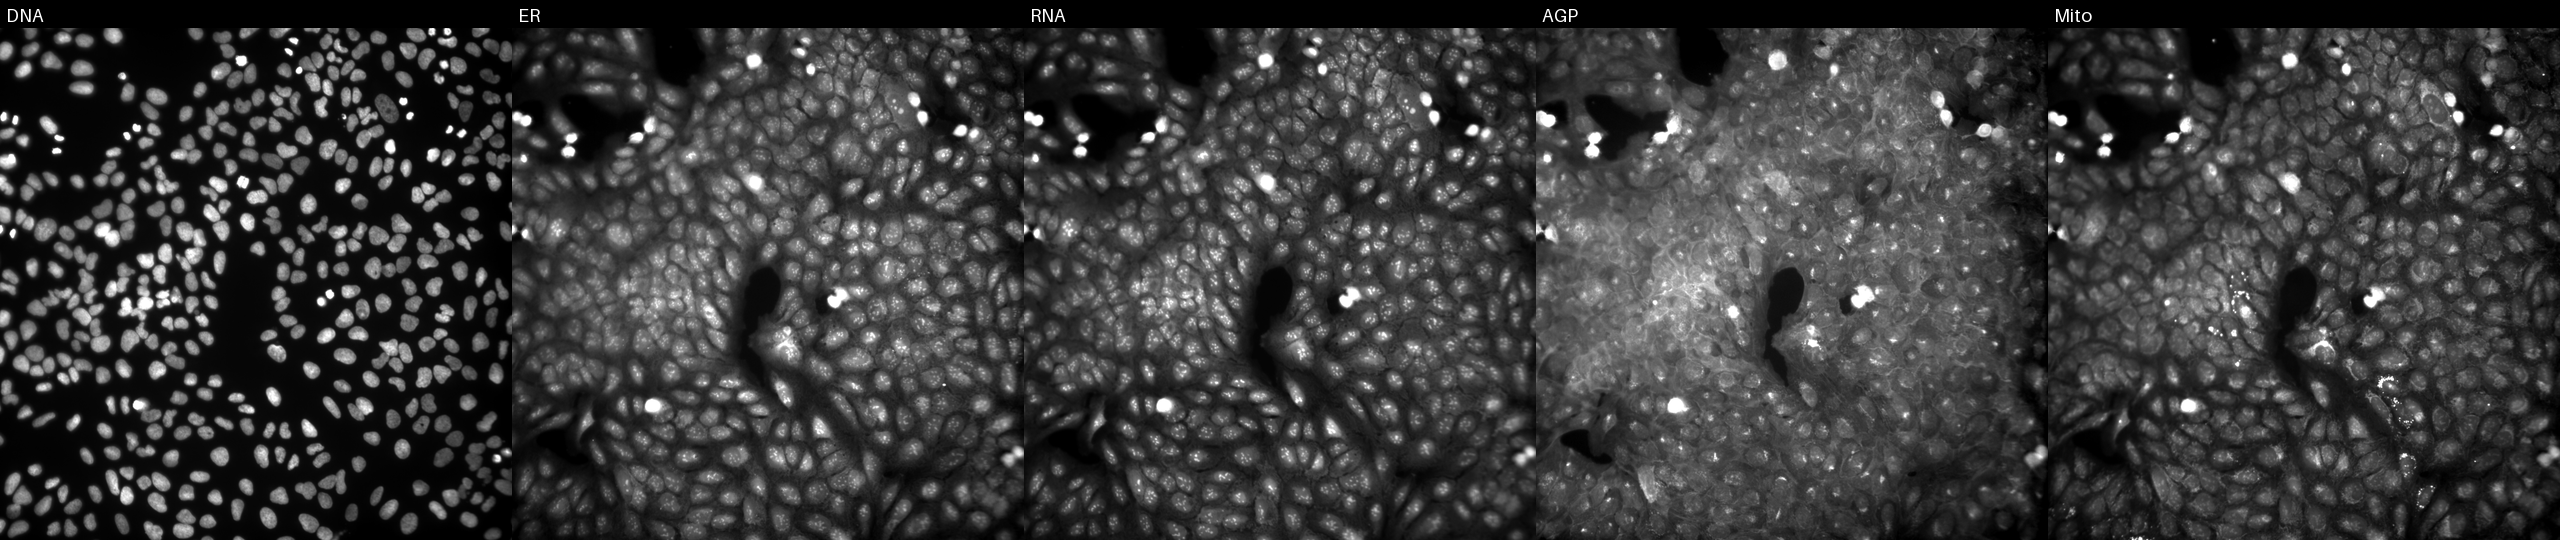
This image strip shows the five Cell Painting channels for a single field of U2OS cells perturbed with a small-molecule compound (InChIKey LPWMNVUHMXXHEQ-UHFFFAOYSA-N). The five panels, left to right, show Hoechst 33342, concanavalin A, SYTO 14, phalloidin and WGA, MitoTracker. Source 9, plate GR00003382, well R45.